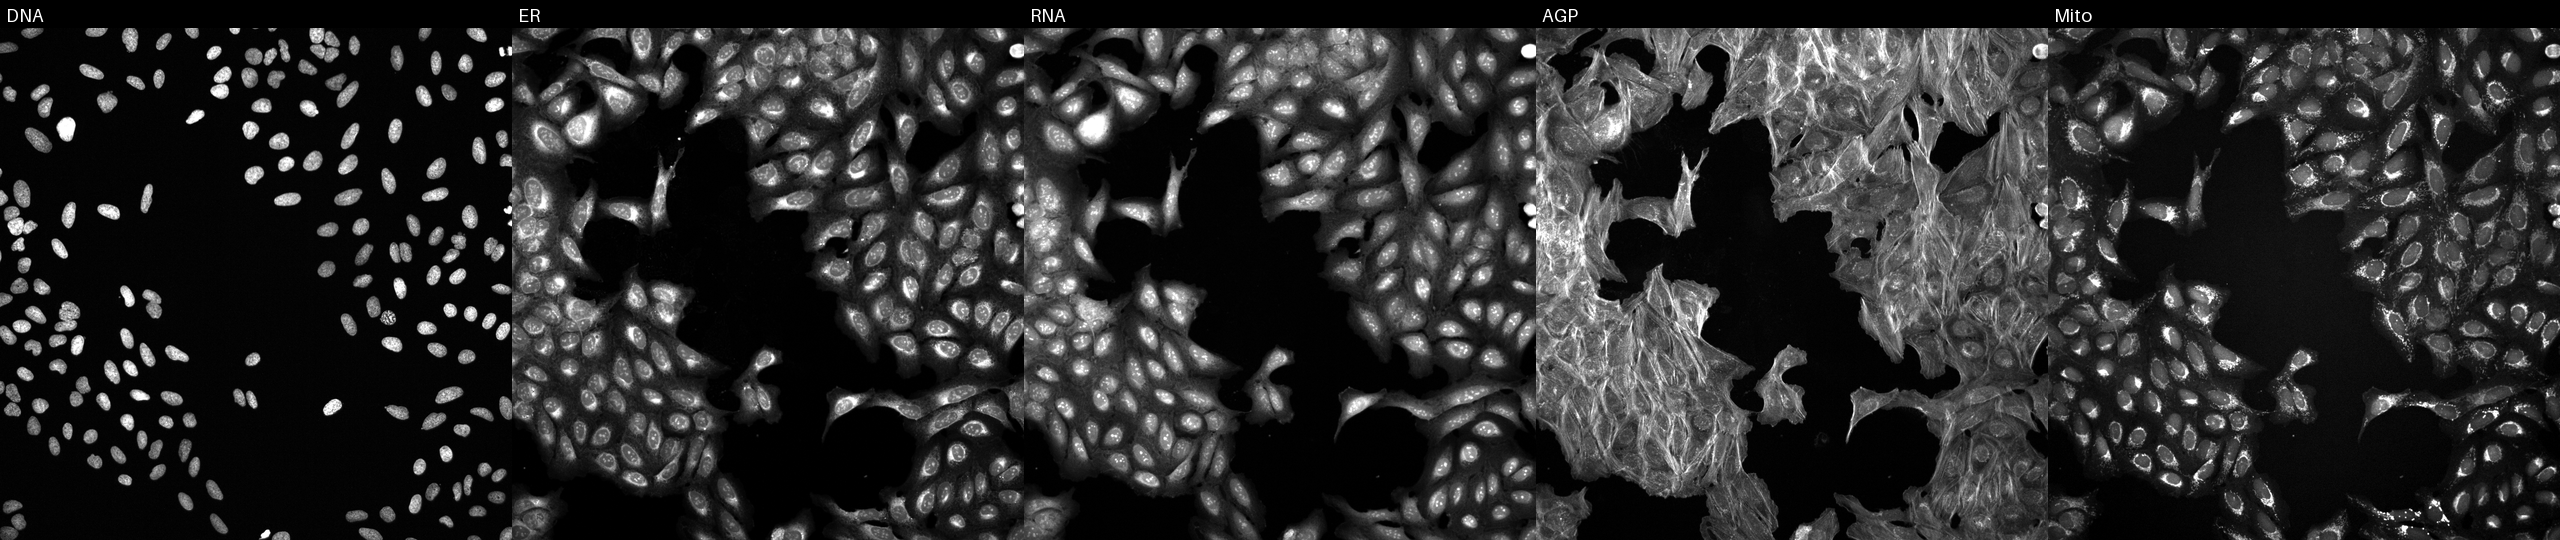
This image strip shows the five Cell Painting channels for a single field of U2OS cells treated with DMSO vehicle only (negative control) (JUMP id JCP2022_033924). Channels (left→right): Hoechst 33342, concanavalin A, SYTO 14, phalloidin and WGA, MitoTracker. Source 6, plate 110000293083, well I23.